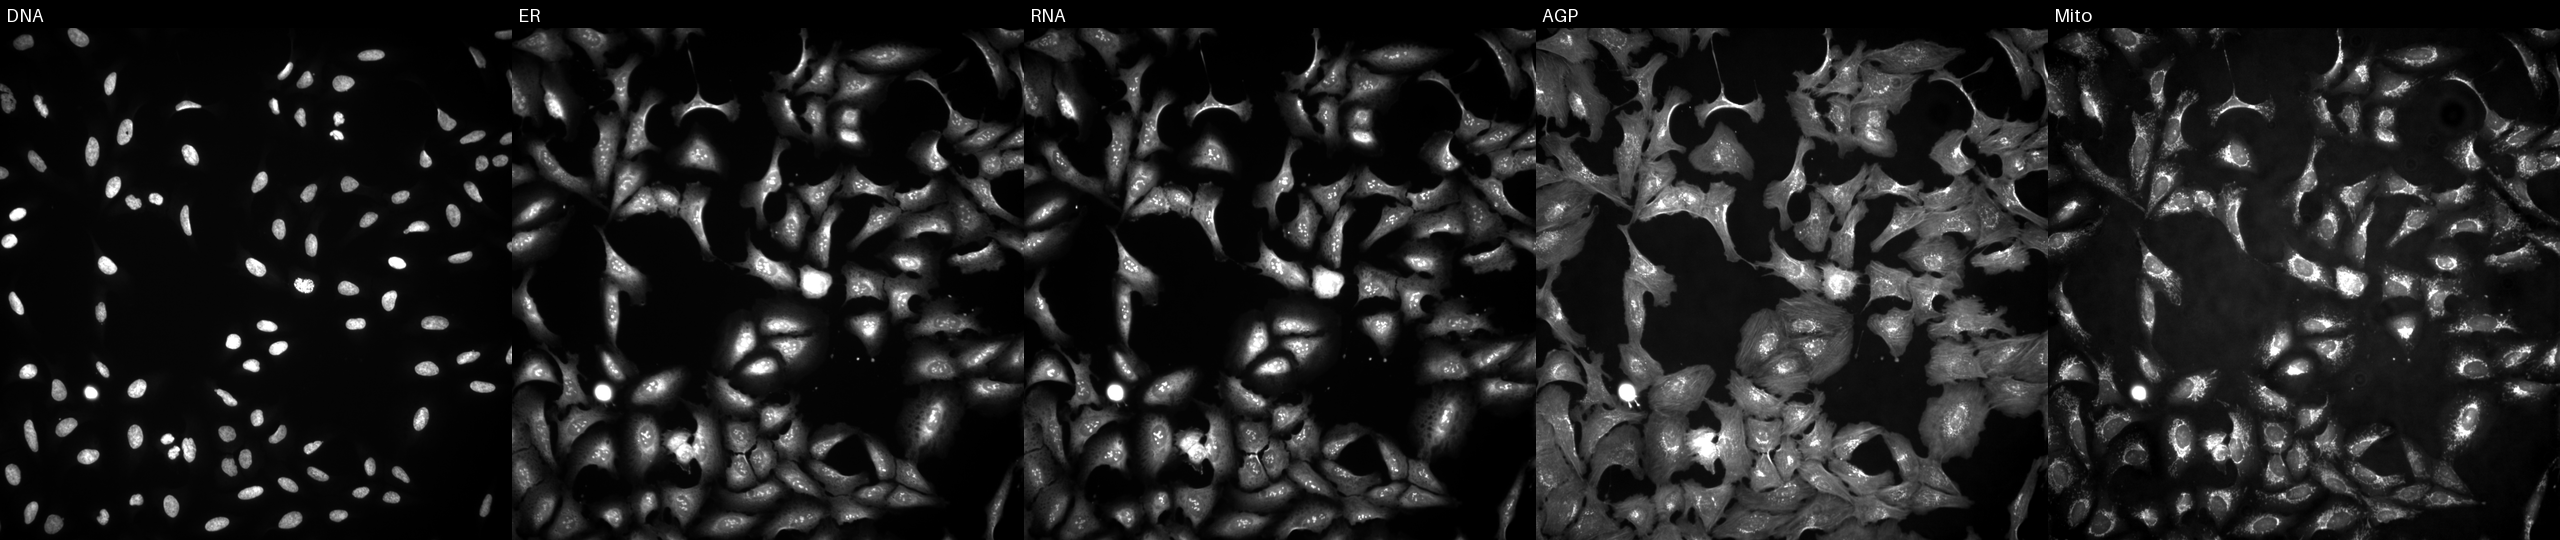
JUMP Cell Painting — ORF plate. U2OS cells expressing BFP (ORF negative control). Channels (left→right): DNA (nuclei); ER (endoplasmic reticulum); RNA (nucleoli and cytoplasmic RNA); AGP (actin cytoskeleton, Golgi, and plasma membrane); Mito (mitochondria).